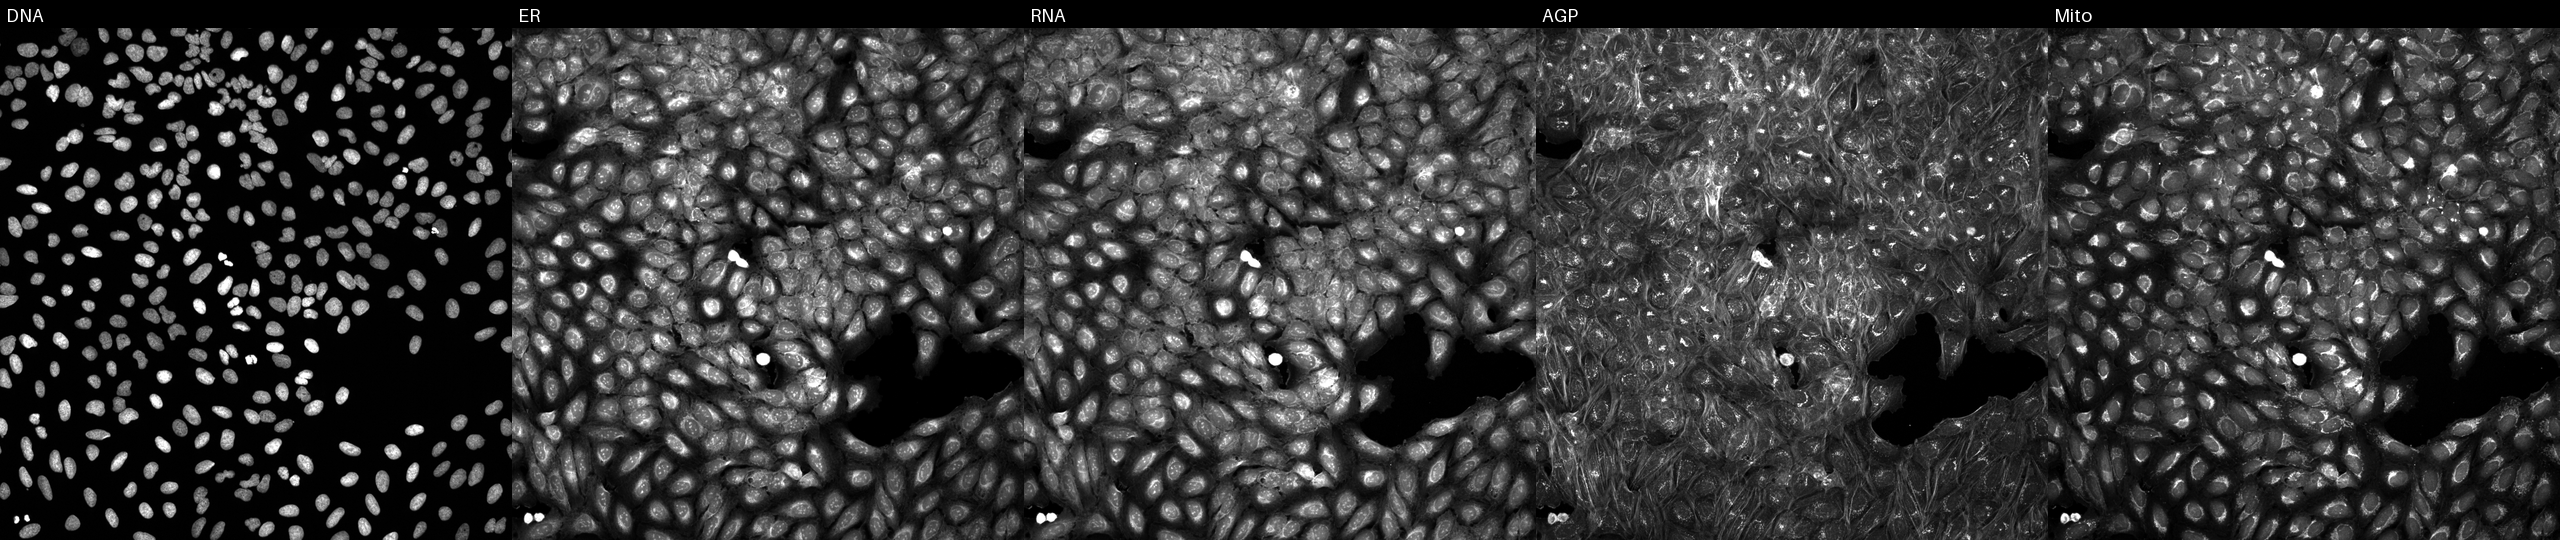
Channels (left→right): DNA, ER, RNA, AGP, and Mito. U2OS osteosarcoma cells perturbed with a small-molecule compound (InChIKey JVWORGLHWKDCDP-UHFFFAOYSA-N) (JUMP id JCP2022_042472). Cell Painting assay, JUMP-CP dataset. Source 5, plate APTJUM106, well F13.